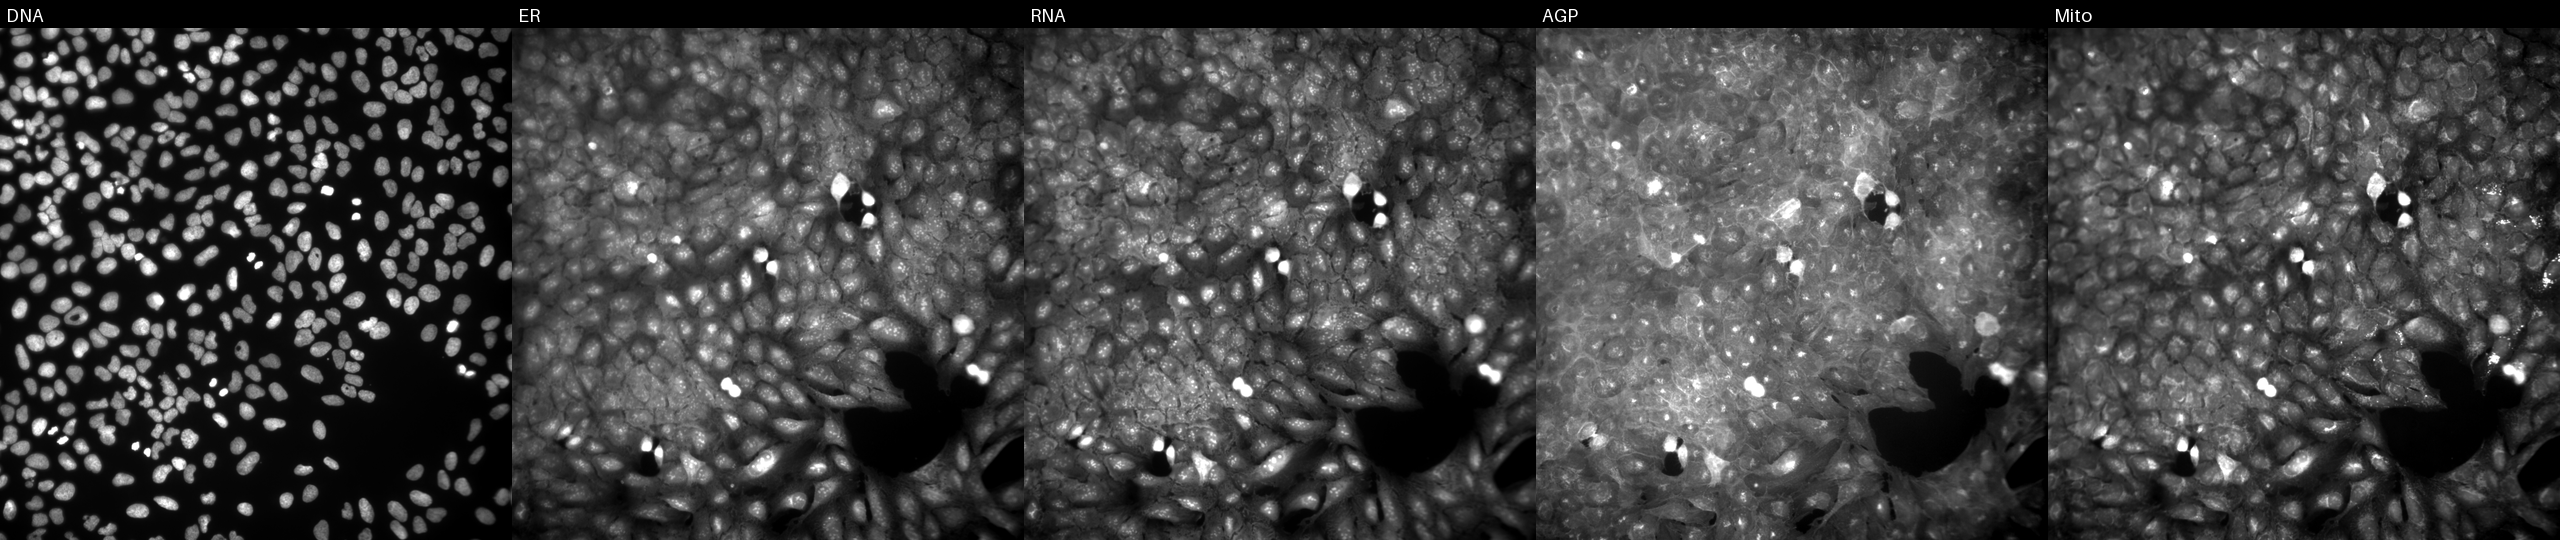
Panels show, left to right, Hoechst 33342, concanavalin A, SYTO 14, phalloidin and WGA, MitoTracker. U2OS osteosarcoma cells perturbed with a small-molecule compound (InChIKey ITIHEWJJSZIUMR-UHFFFAOYSA-N) (JUMP id JCP2022_037281). Cell Painting assay, JUMP-CP dataset. Source 9, plate GR00003381, well Q45.